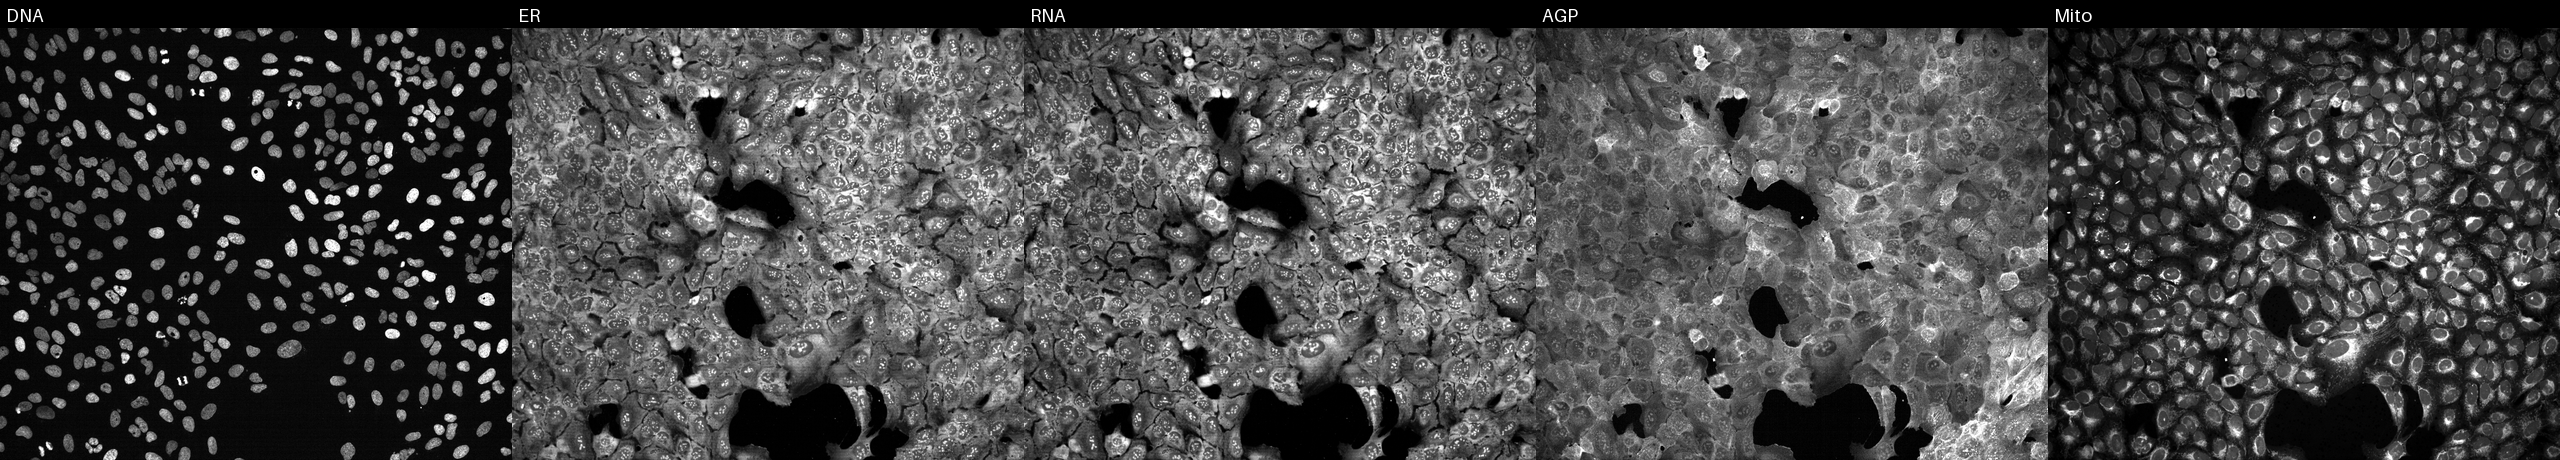
Five-channel Cell Painting image of U2OS cells with LCT knocked out by CRISPR (JUMP id JCP2022_803794). Panels show, left to right, Hoechst 33342, concanavalin A, SYTO 14, phalloidin and WGA, MitoTracker. Source 13, plate CP-CC9-R2-02, well F09.